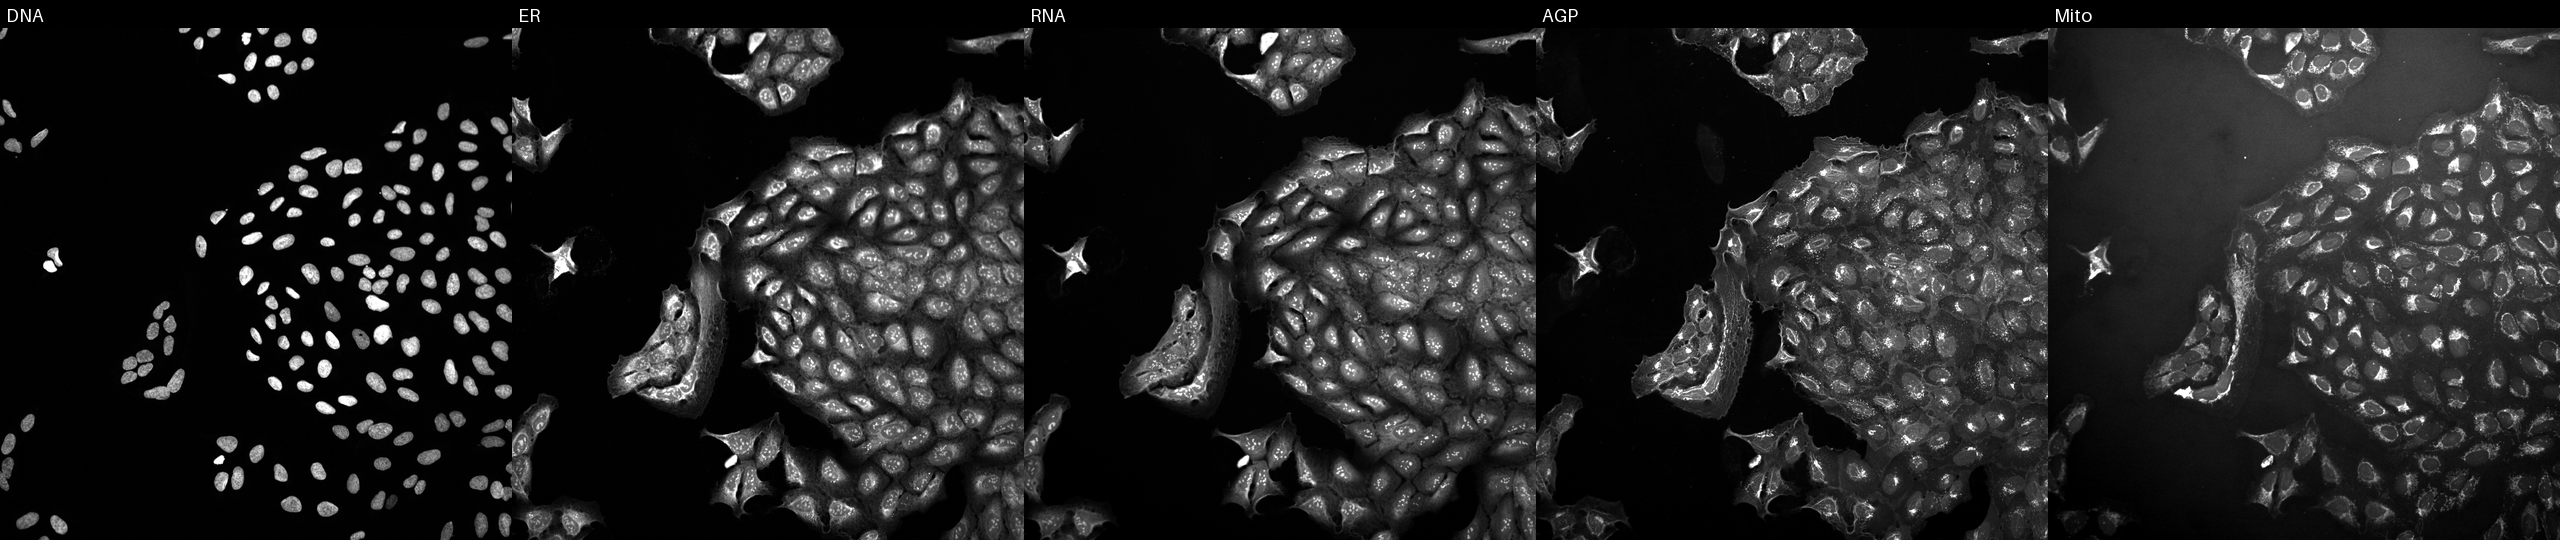
High-content fluorescence microscopy (Cell Painting). Cell line: U2OS. Perturbation: perturbed with a small-molecule compound (InChIKey MDKAFDIKYQMOMF-UHFFFAOYSA-N) [SMILES: FC(F)(F)c1cc(NC(=S)Nc2ccc(Br)cc2-c2nn[nH]n2)cc(C(F)(F)F)c1]. Channels (left→right): Hoechst 33342, concanavalin A, SYTO 14, phalloidin and WGA, MitoTracker.